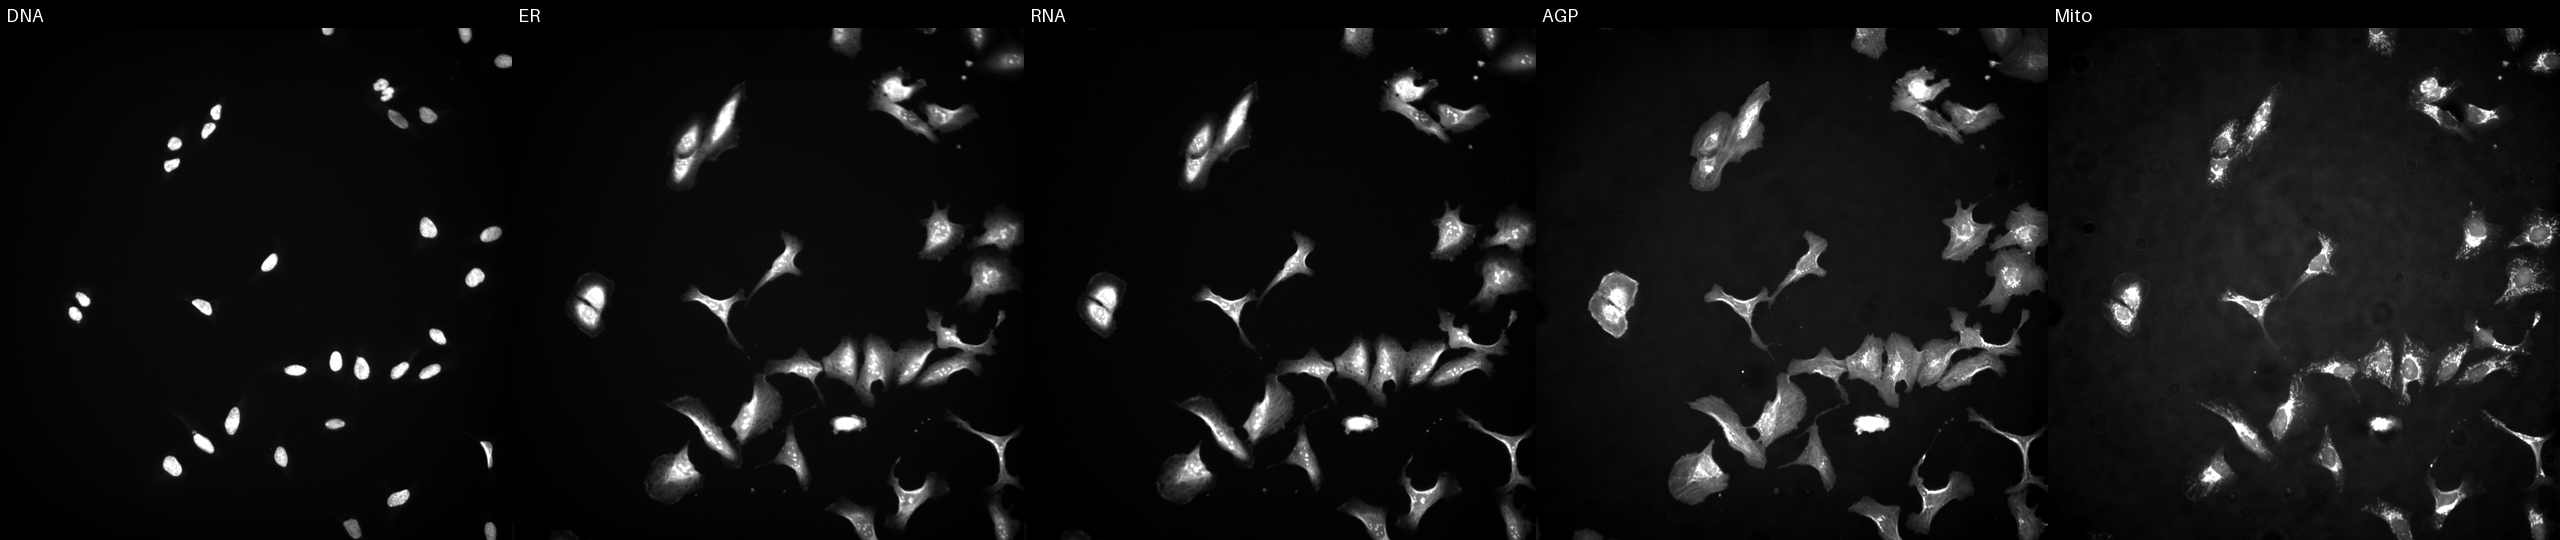
Five-channel Cell Painting image of U2OS cells overexpressing NKX2-5 via ORF transduction (JUMP id JCP2022_905670). From left to right: Hoechst 33342, concanavalin A, SYTO 14, phalloidin and WGA, MitoTracker.